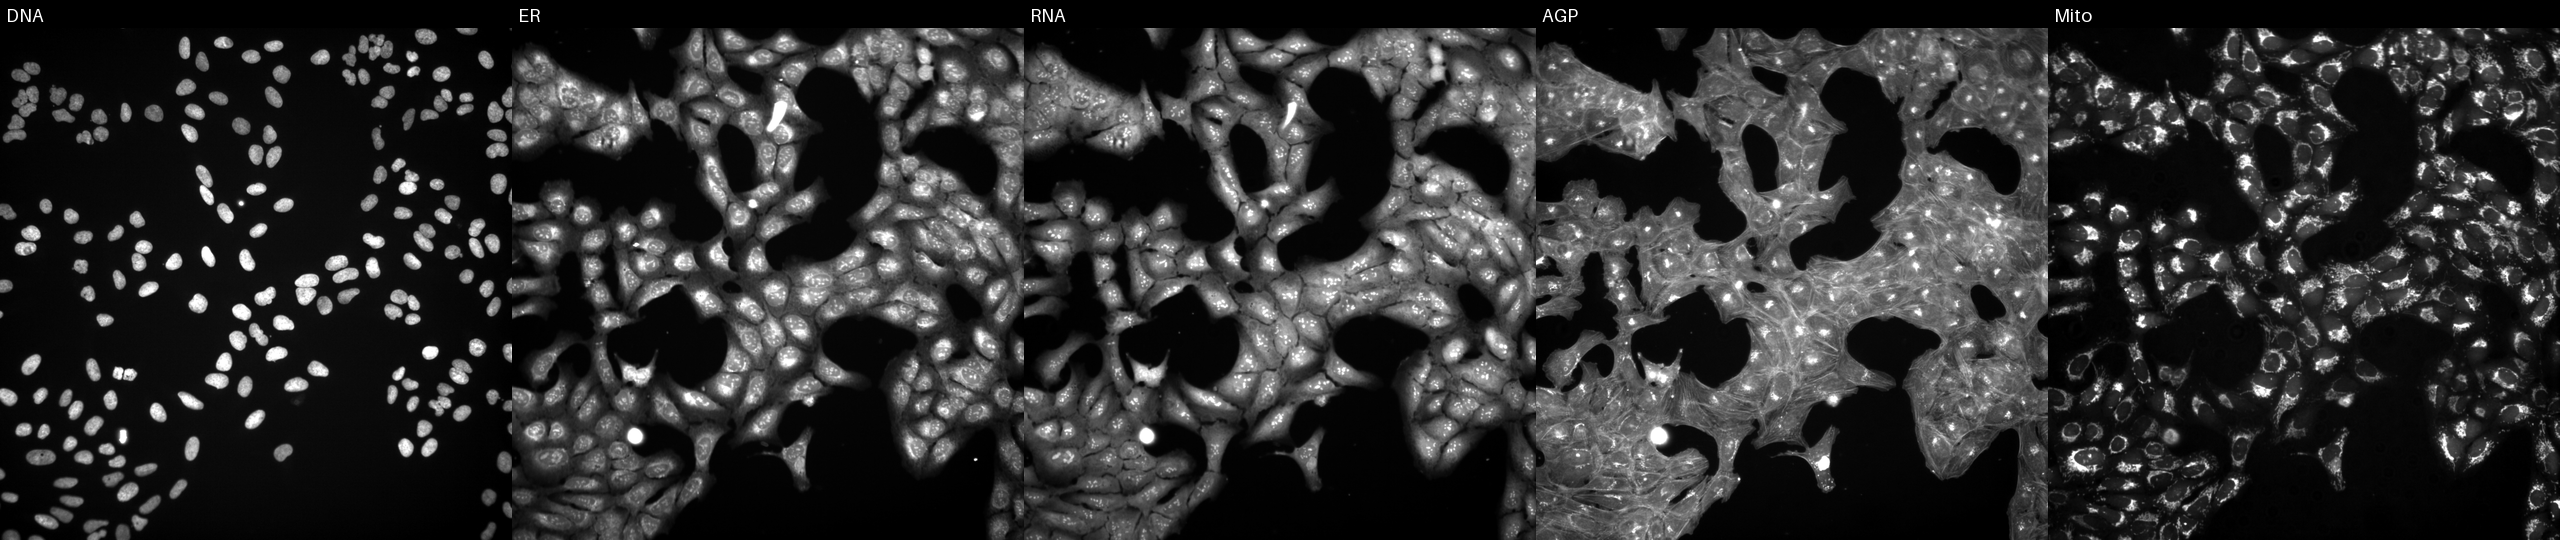
Panels show, left to right, DNA (nuclei); ER (endoplasmic reticulum); RNA (nucleoli and cytoplasmic RNA); AGP (actin cytoskeleton, Golgi, and plasma membrane); Mito (mitochondria). U2OS osteosarcoma cells treated with DMSO vehicle only (negative control) (JUMP id JCP2022_033924). Cell Painting assay, JUMP-CP dataset. Source 3, plate JCPQC051, well H17.